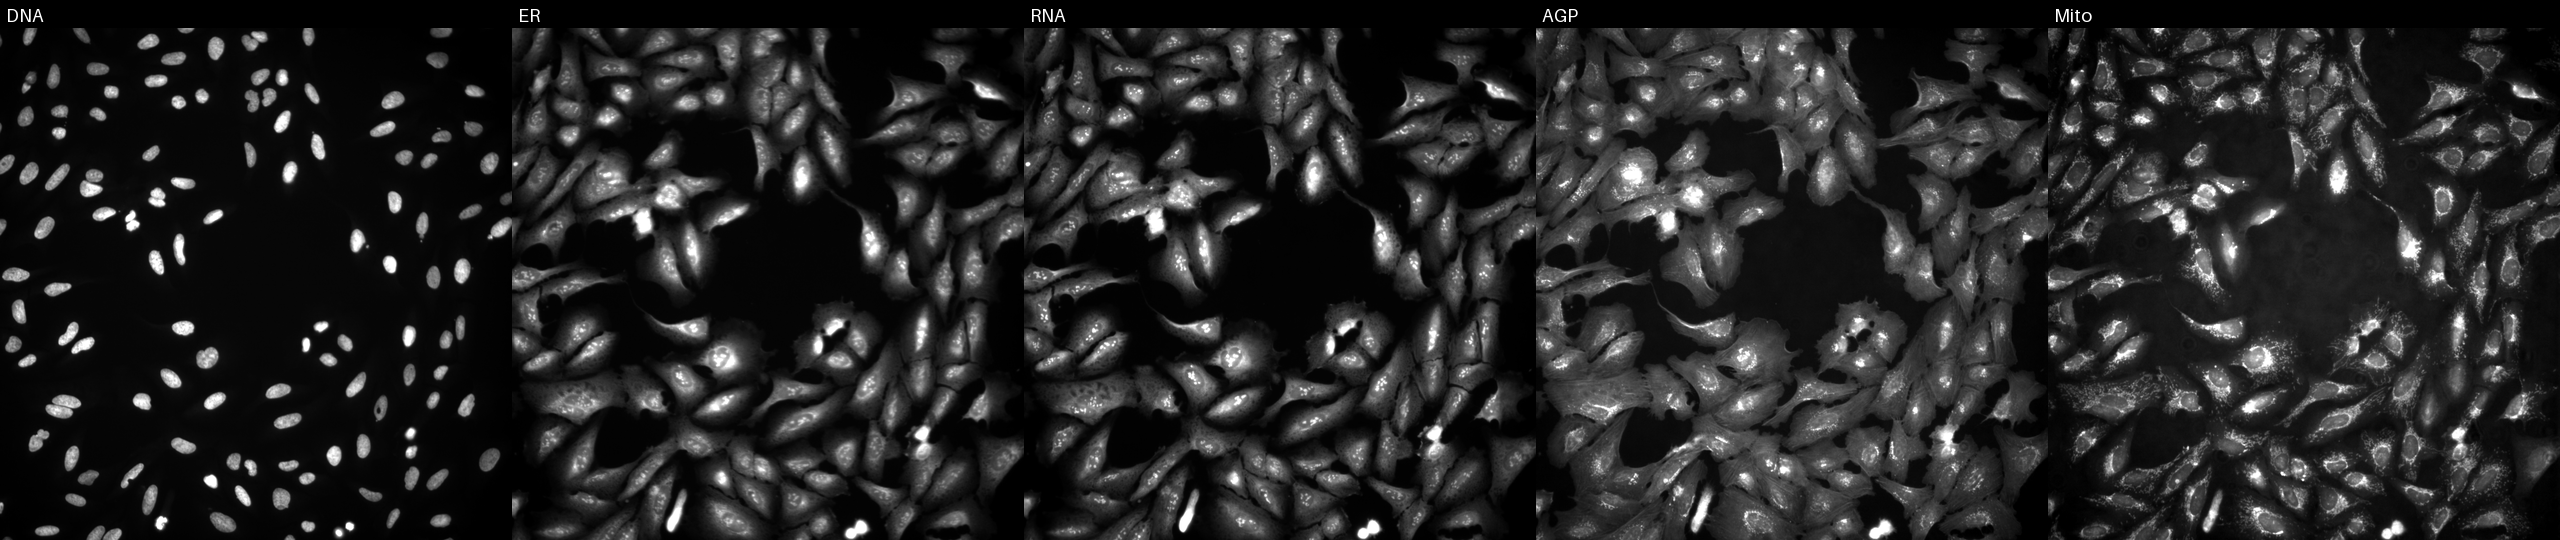
JUMP Cell Painting — ORF plate. U2OS cells overexpressing AKT2 via ORF transduction (JUMP id JCP2022_900041). Channels (left→right): DNA, ER, RNA, AGP, and Mito. Source 4, plate BR00124787, well H13.